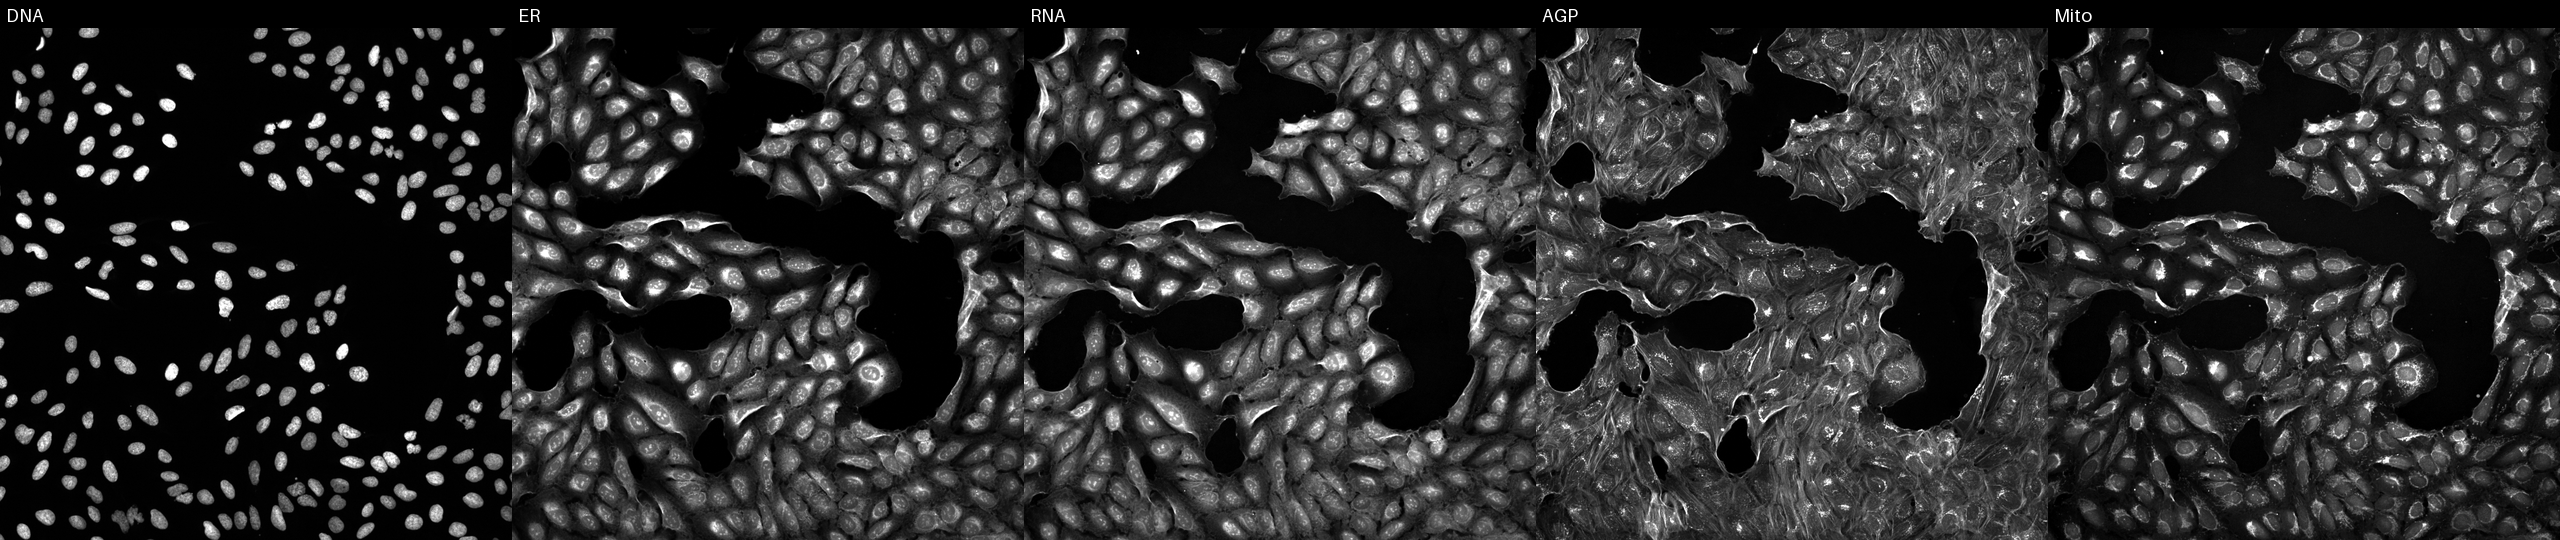
JUMP Cell Painting — TARGET2 plate. U2OS cells treated with a small-molecule compound (InChIKey NUKYPUAOHBNCPY-UHFFFAOYSA-N). Channels (left→right): DNA (nuclei); ER (endoplasmic reticulum); RNA (nucleoli and cytoplasmic RNA); AGP (actin cytoskeleton, Golgi, and plasma membrane); Mito (mitochondria).